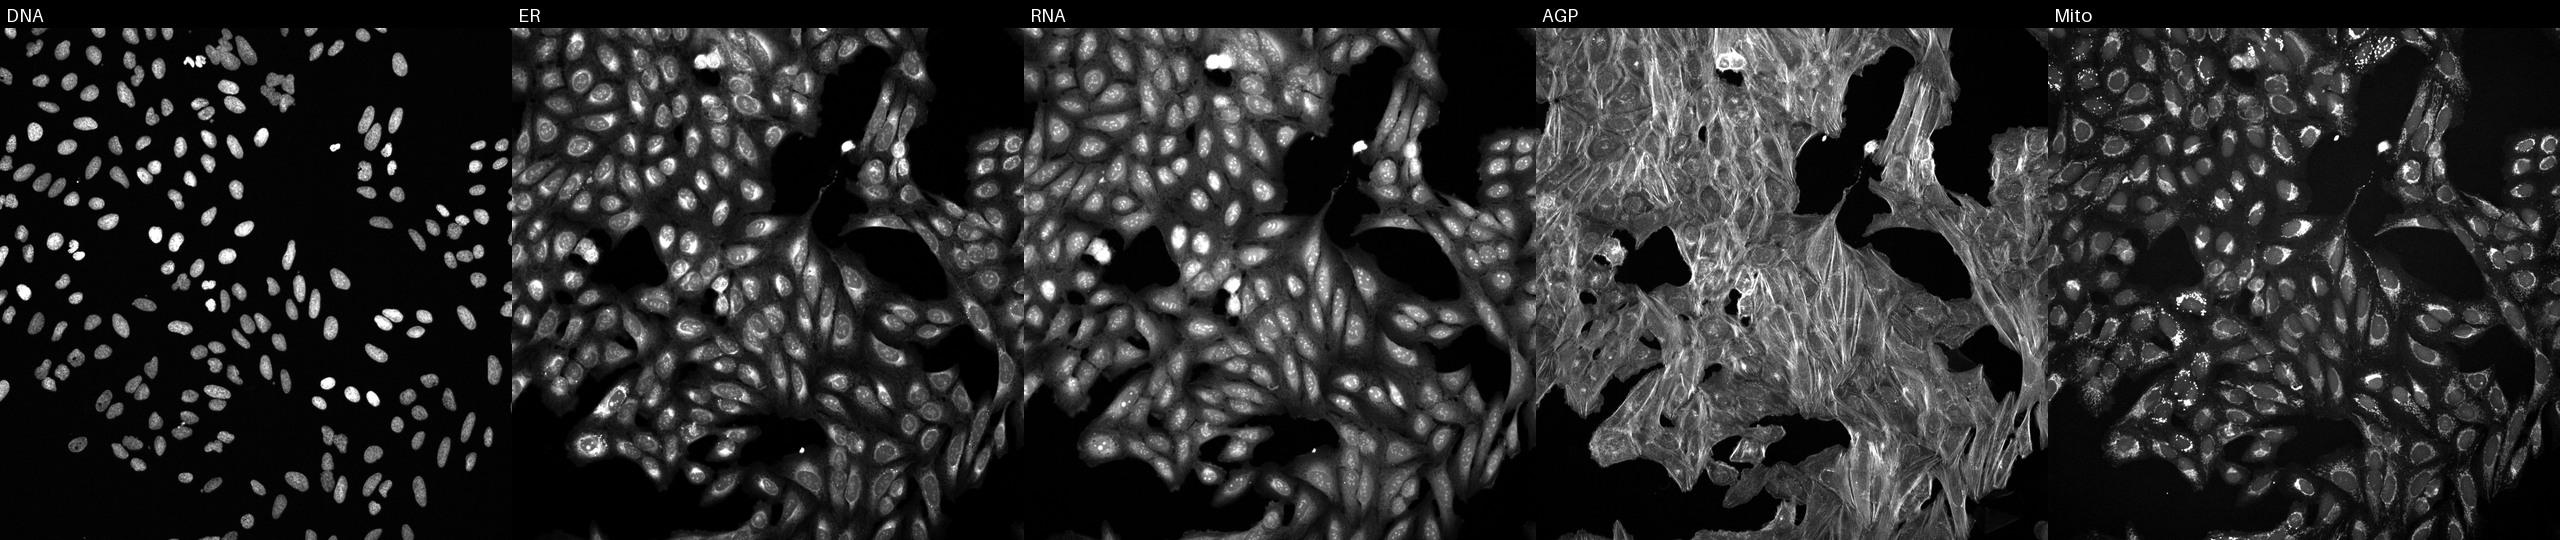
U2OS cells, Cell Painting assay, exposed to a small-molecule compound (InChIKey GVJHHUAWPYXKBD-UHFFFAOYSA-N) (JUMP id JCP2022_028032). Panels show, left to right, Hoechst 33342, concanavalin A, SYTO 14, phalloidin and WGA, MitoTracker. Each panel is percentile-stretched 16-bit fluorescence.